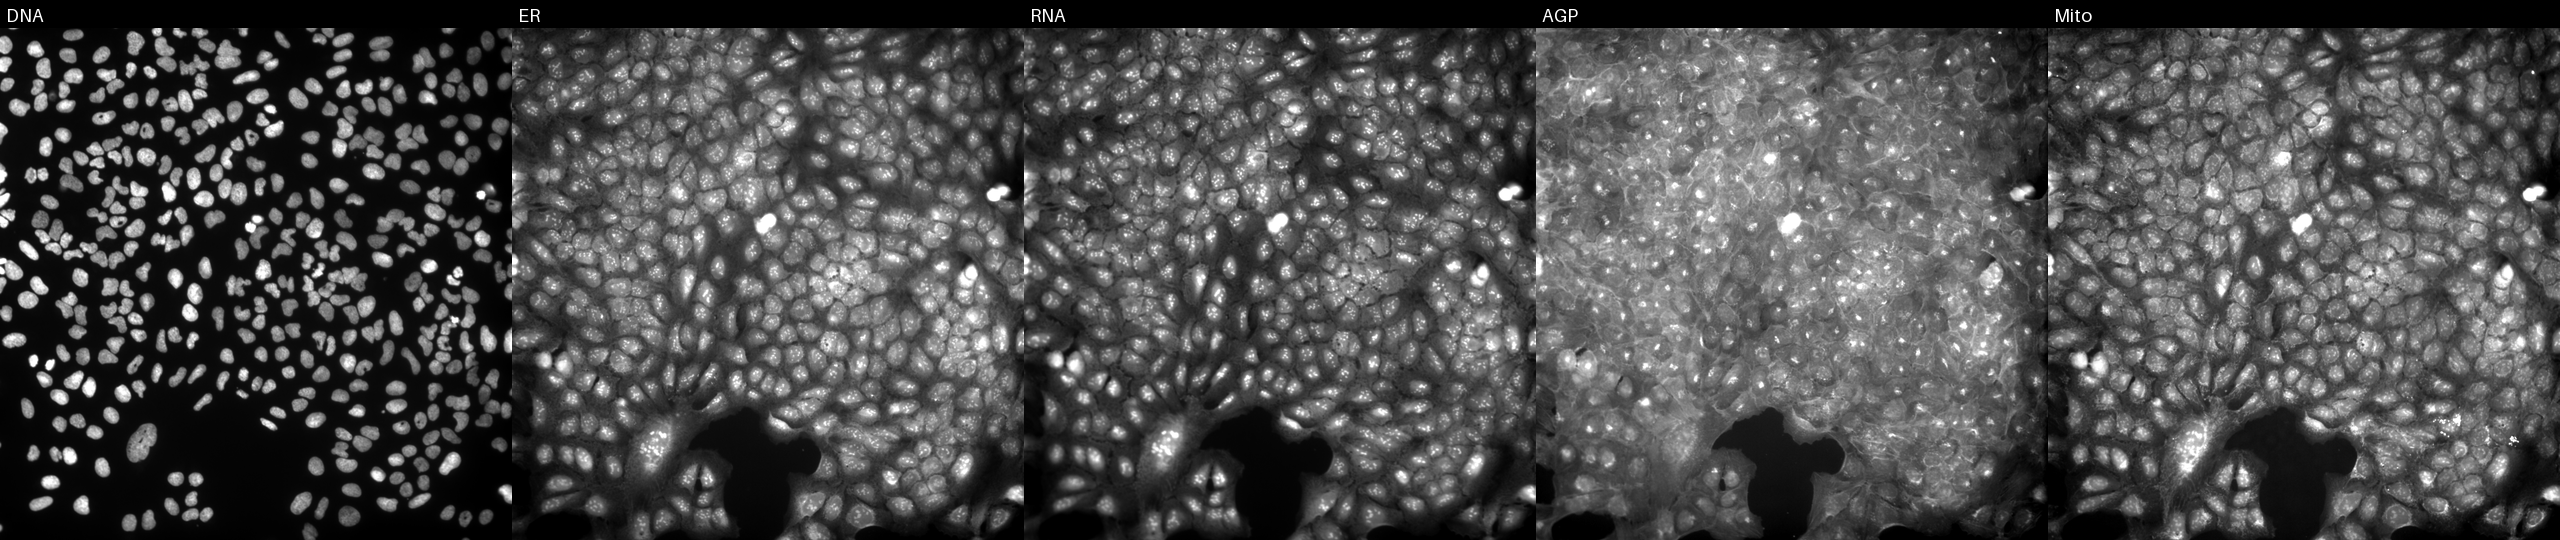
High-content fluorescence microscopy (Cell Painting). Cell line: U2OS. Perturbation: treated with a small-molecule compound (InChIKey PCOJVUMLPYCOKQ-UHFFFAOYSA-N) (JUMP id JCP2022_067706). From left to right: DNA, ER, RNA, AGP, and Mito.